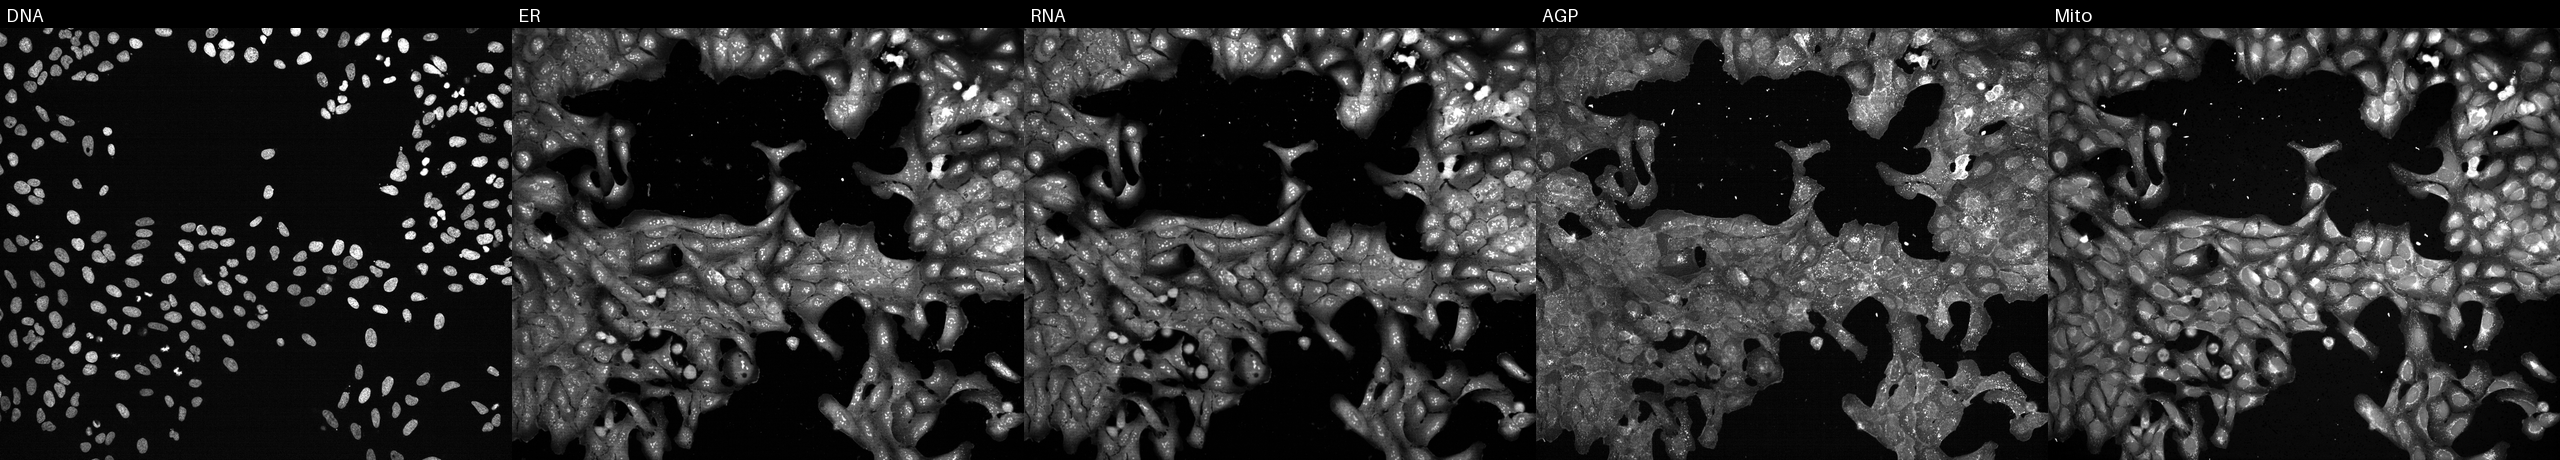
Five-channel Cell Painting image of U2OS cells with CD302 knocked out by CRISPR (JUMP id JCP2022_801154). Channels (left→right): DNA (nuclei); ER (endoplasmic reticulum); RNA (nucleoli and cytoplasmic RNA); AGP (actin cytoskeleton, Golgi, and plasma membrane); Mito (mitochondria).